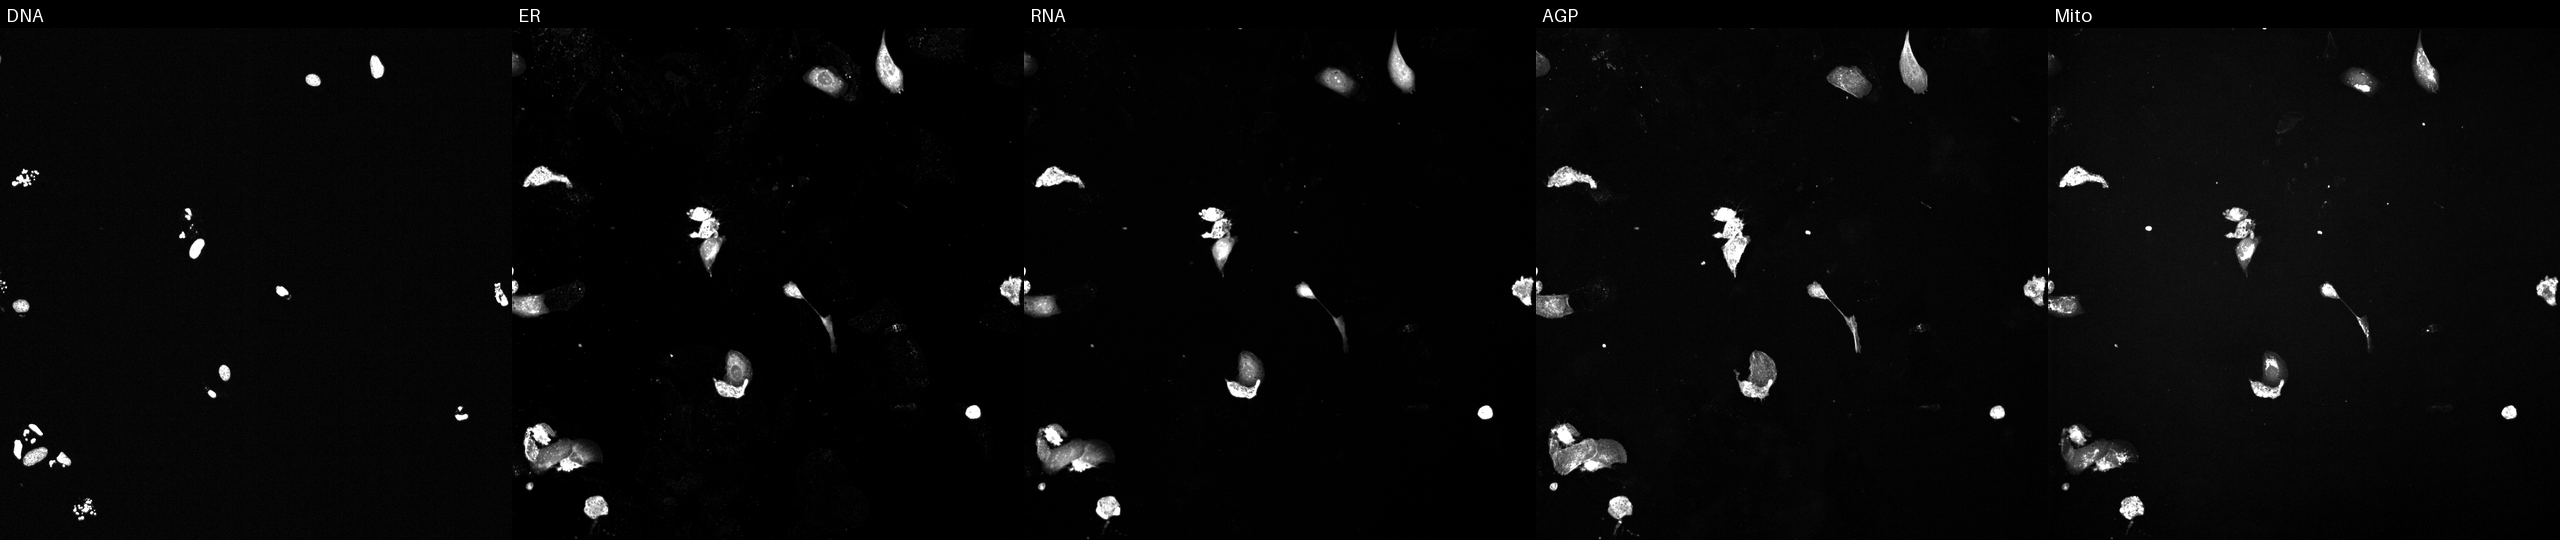
JUMP Cell Painting — TARGET2 plate. U2OS cells perturbed with a small-molecule compound (JUMP id JCP2022_030049). The five panels, left to right, show DNA (nuclei); ER (endoplasmic reticulum); RNA (nucleoli and cytoplasmic RNA); AGP (actin cytoskeleton, Golgi, and plasma membrane); Mito (mitochondria).